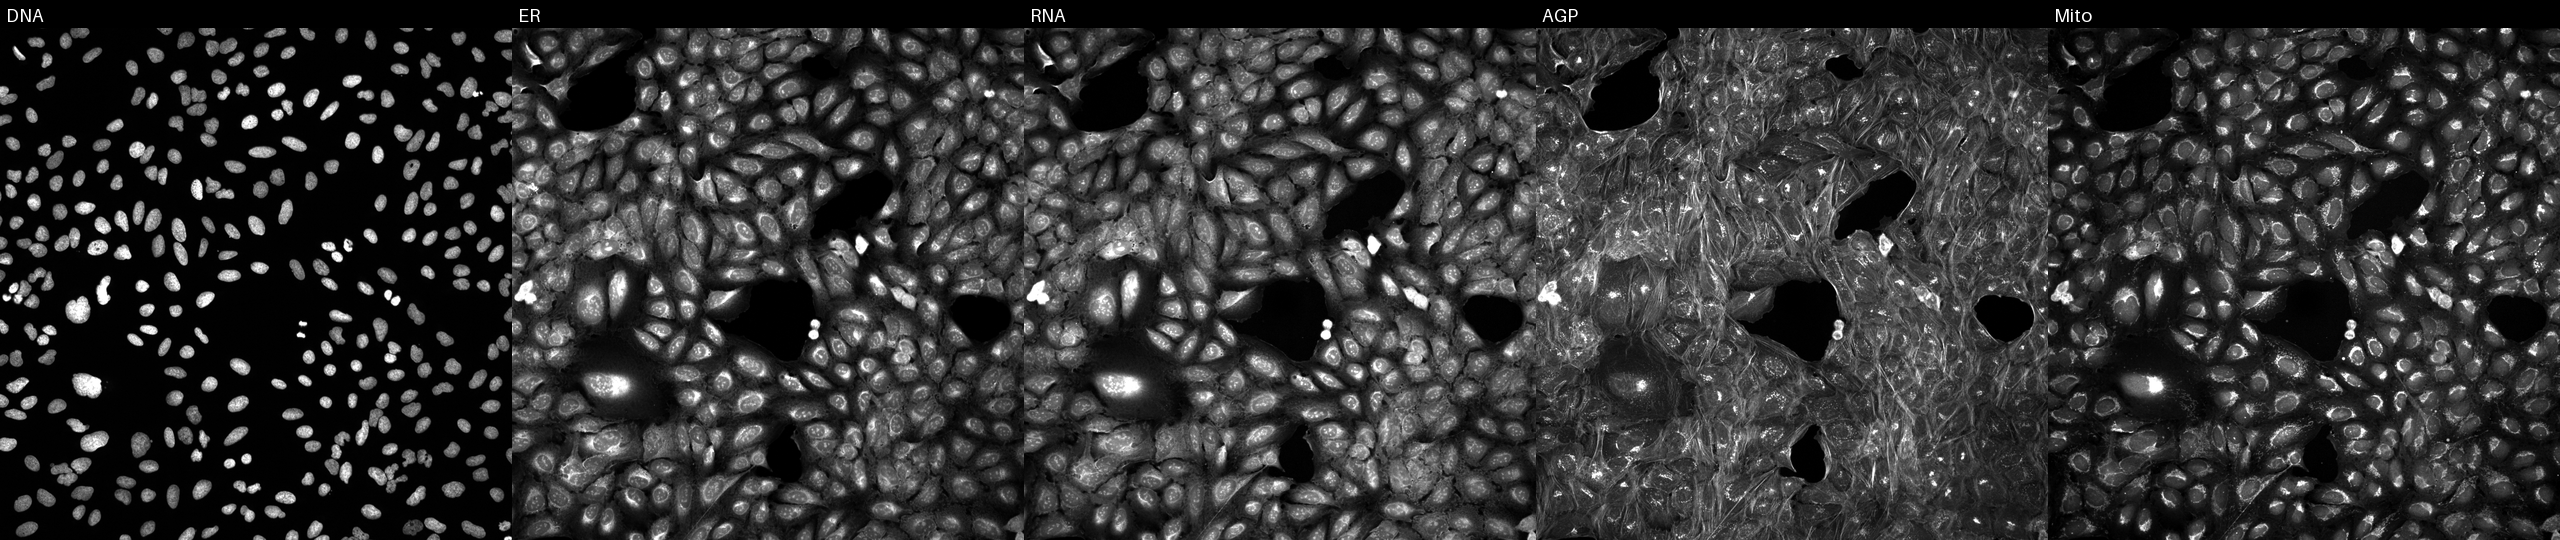
High-content fluorescence microscopy (Cell Painting). Cell line: U2OS. Perturbation: treated with DMSO vehicle only (negative control) (JUMP id JCP2022_033924). Channels (left→right): DNA (nuclei); ER (endoplasmic reticulum); RNA (nucleoli and cytoplasmic RNA); AGP (actin cytoskeleton, Golgi, and plasma membrane); Mito (mitochondria). Source 5, plate ACPJUM032, well E18.